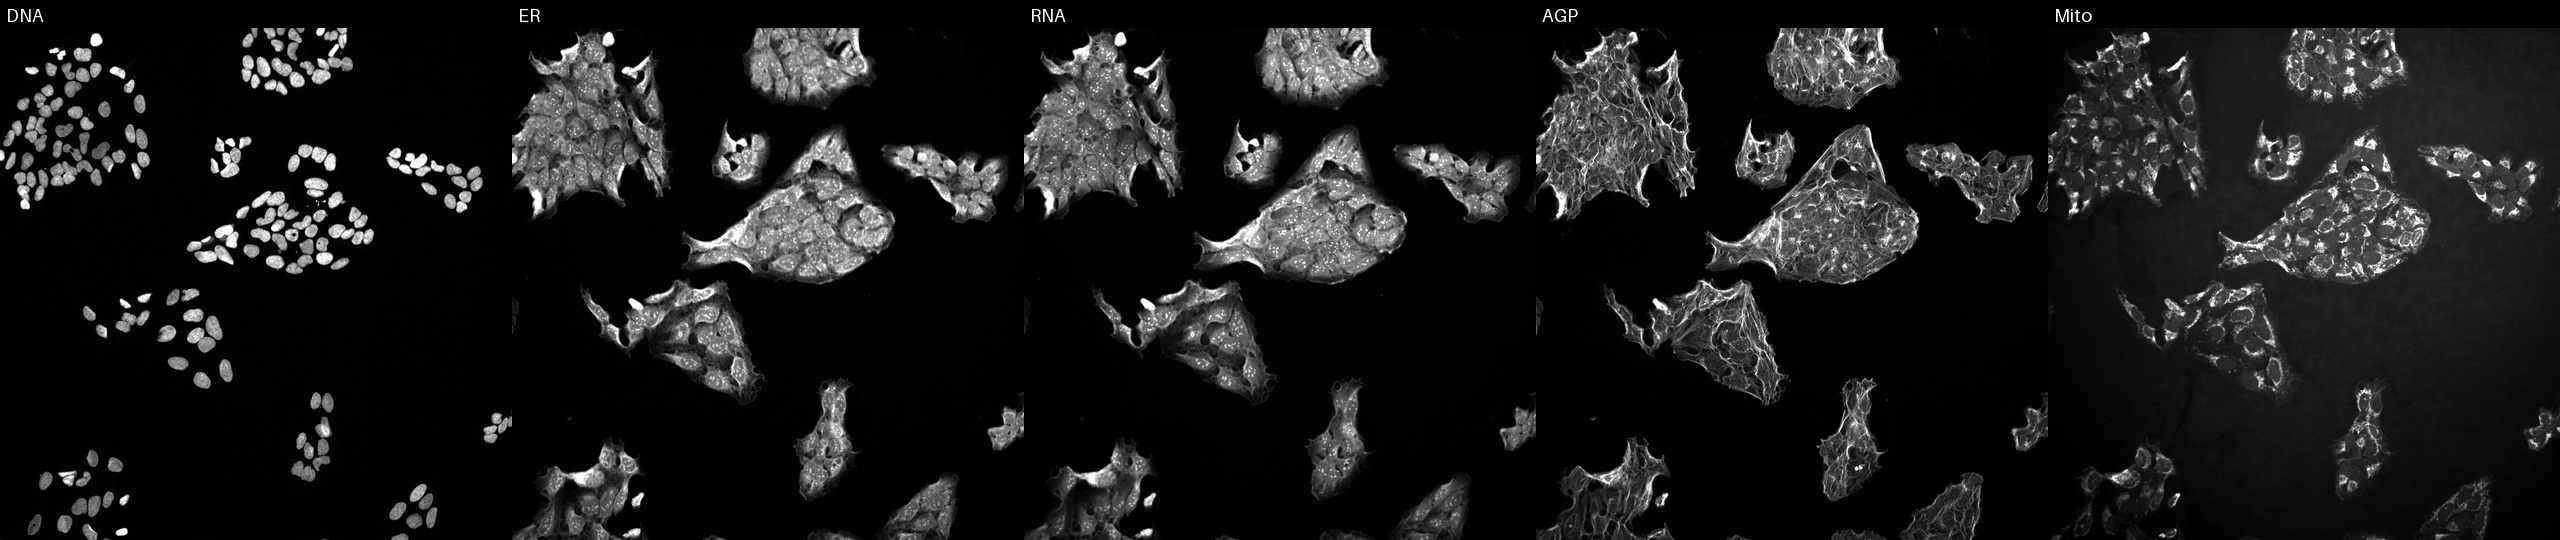
JUMP Cell Painting — TARGET2 plate. U2OS cells exposed to a small-molecule compound (JUMP id JCP2022_115963). The five panels, left to right, show Hoechst 33342, concanavalin A, SYTO 14, phalloidin and WGA, MitoTracker. Source 10, plate Dest210726-160150, well B04.